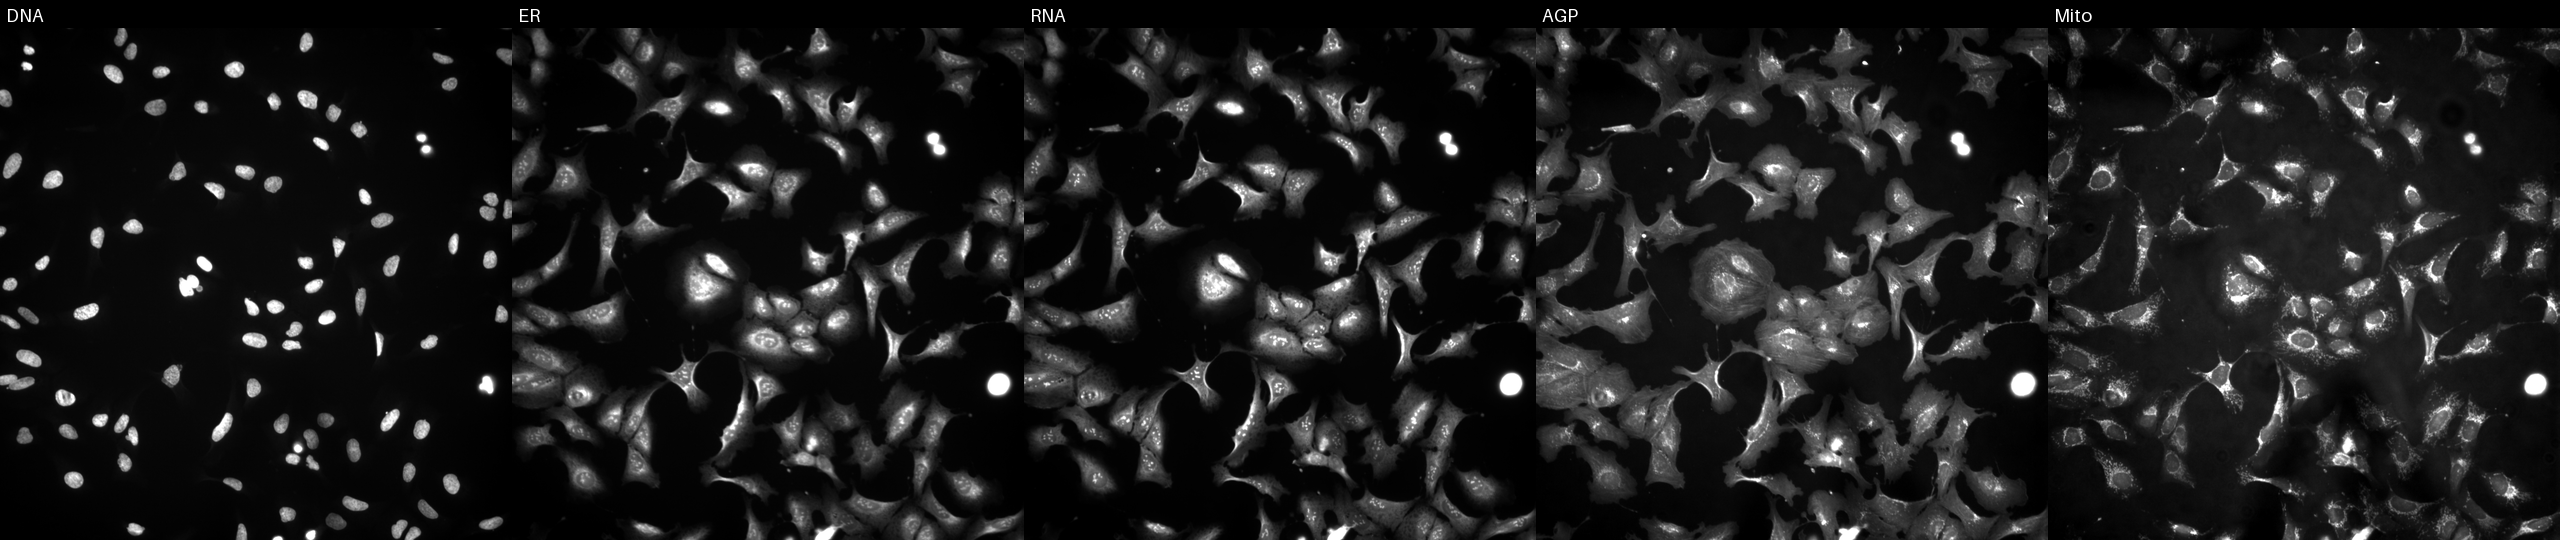
High-content fluorescence microscopy (Cell Painting). Cell line: U2OS. Perturbation: overexpressing ARMC3 via ORF transduction (JUMP id JCP2022_909174). From left to right: Hoechst 33342, concanavalin A, SYTO 14, phalloidin and WGA, MitoTracker. Source 4, plate BR00121543, well M07.